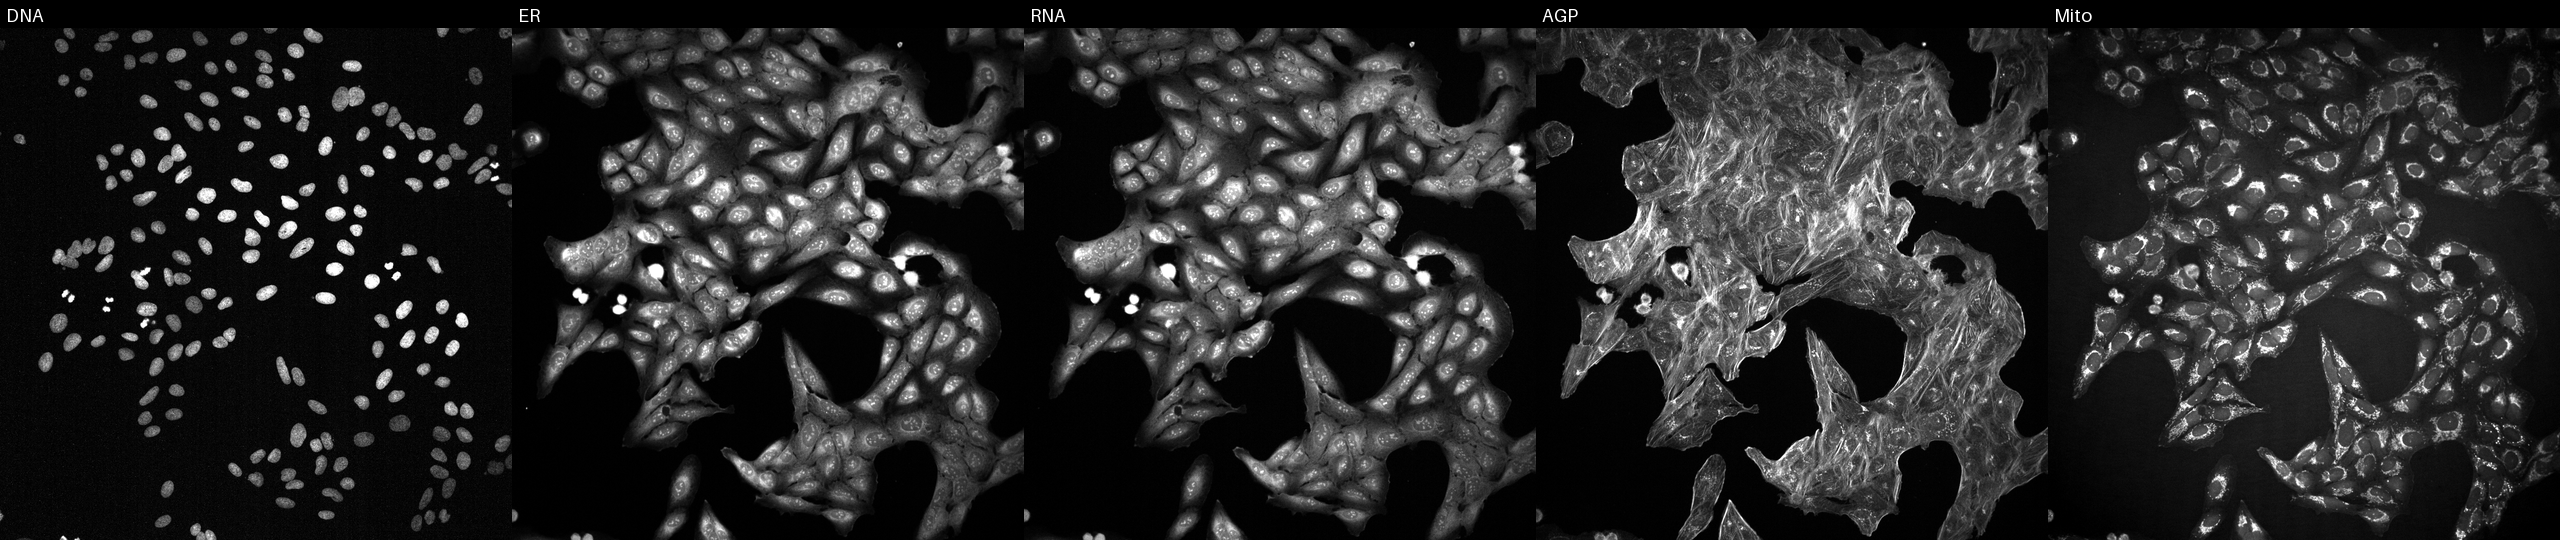
High-content fluorescence microscopy (Cell Painting). Cell line: U2OS. Perturbation: exposed to a small-molecule compound (JUMP id JCP2022_105456). The five panels, left to right, show Hoechst 33342, concanavalin A, SYTO 14, phalloidin and WGA, MitoTracker.